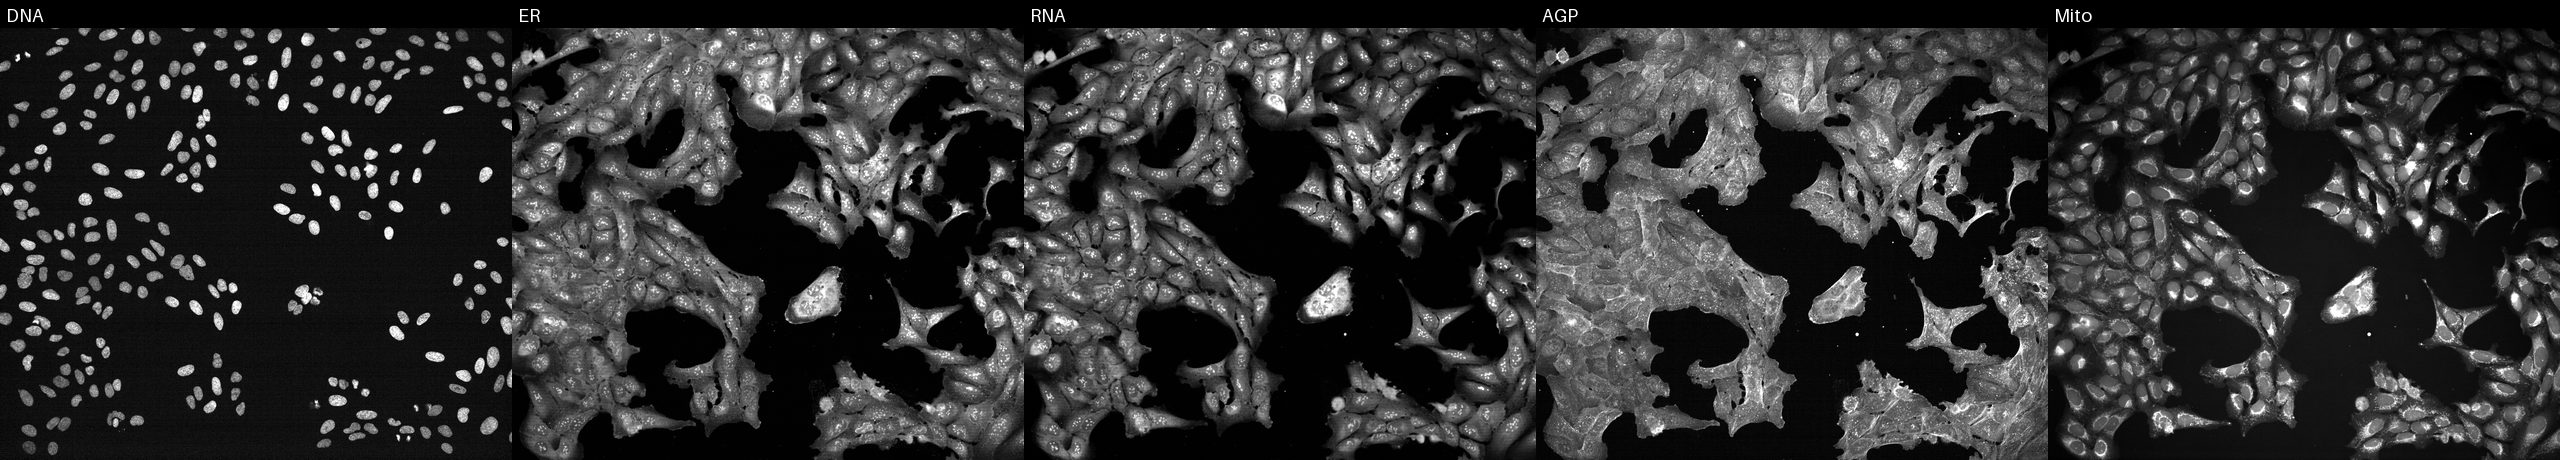
This image strip shows the five Cell Painting channels for a single field of U2OS cells exposed to a small-molecule compound [SMILES: O=C(O)C1CCCN1]. Channels (left→right): Hoechst 33342, concanavalin A, SYTO 14, phalloidin and WGA, MitoTracker.